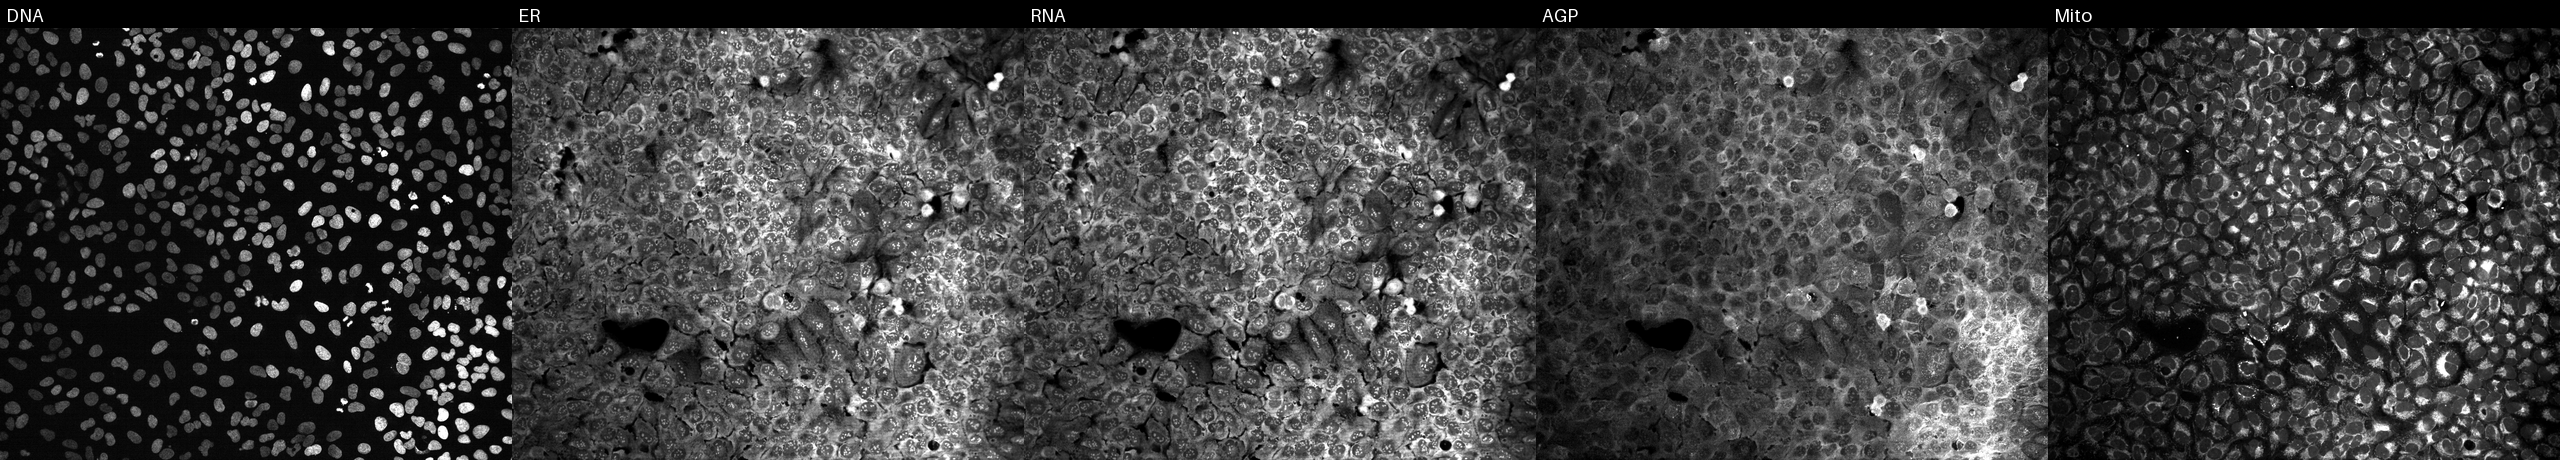
JUMP Cell Painting — CRISPR plate. U2OS cells following CRISPR knockout of FABP3. The five panels, left to right, show Hoechst 33342, concanavalin A, SYTO 14, phalloidin and WGA, MitoTracker. Source 13, plate CP-CC9-R3-01, well I04.